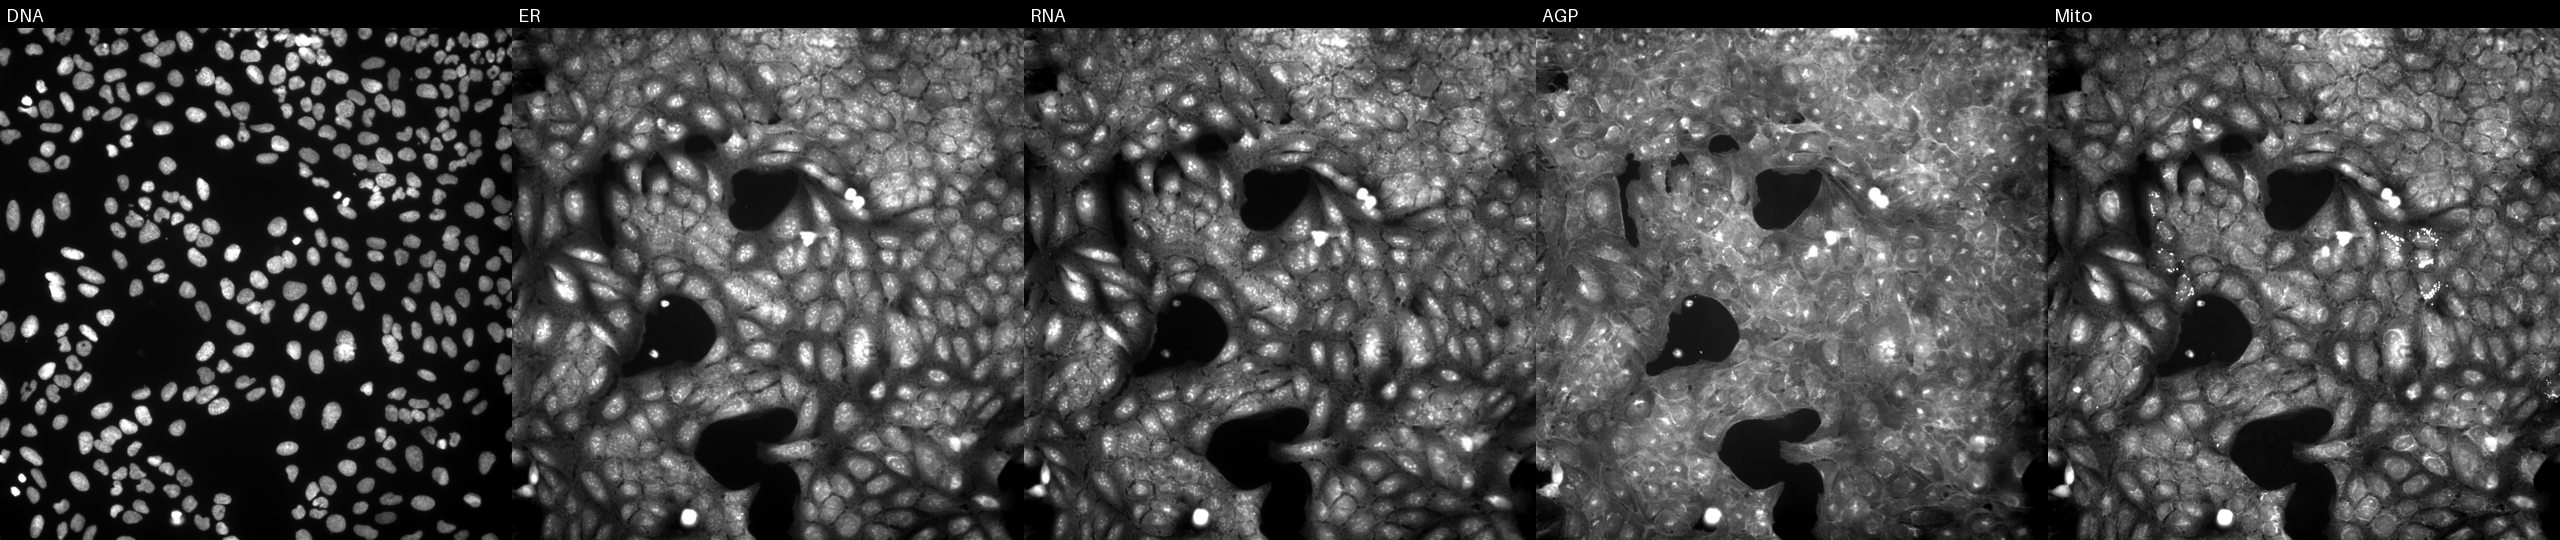
Five-channel Cell Painting image of U2OS cells treated with a small-molecule compound (InChIKey MTMXIDCSVLVFRX-UHFFFAOYSA-N) [SMILES: O=C(C=Cc1ccc2c(c1)OCO2)NCC1CCCO1] (JUMP id JCP2022_056424). Panels show, left to right, DNA (nuclei); ER (endoplasmic reticulum); RNA (nucleoli and cytoplasmic RNA); AGP (actin cytoskeleton, Golgi, and plasma membrane); Mito (mitochondria).